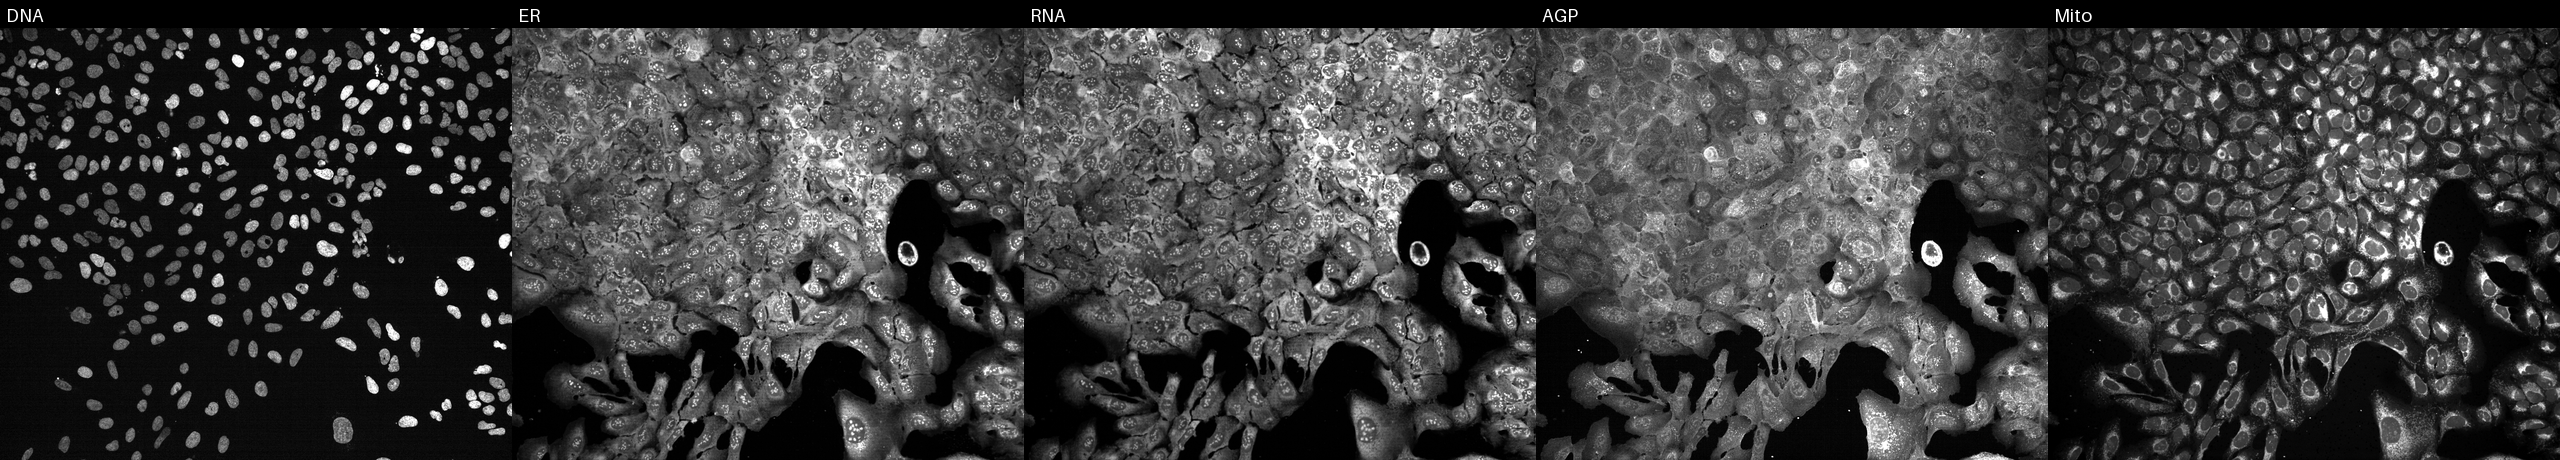
This image strip shows the five Cell Painting channels for a single field of U2OS cells with RARS knocked out by CRISPR (JUMP id JCP2022_805842). The five panels, left to right, show Hoechst 33342, concanavalin A, SYTO 14, phalloidin and WGA, MitoTracker. Source 13, plate CP-CC9-R4-04, well J03.